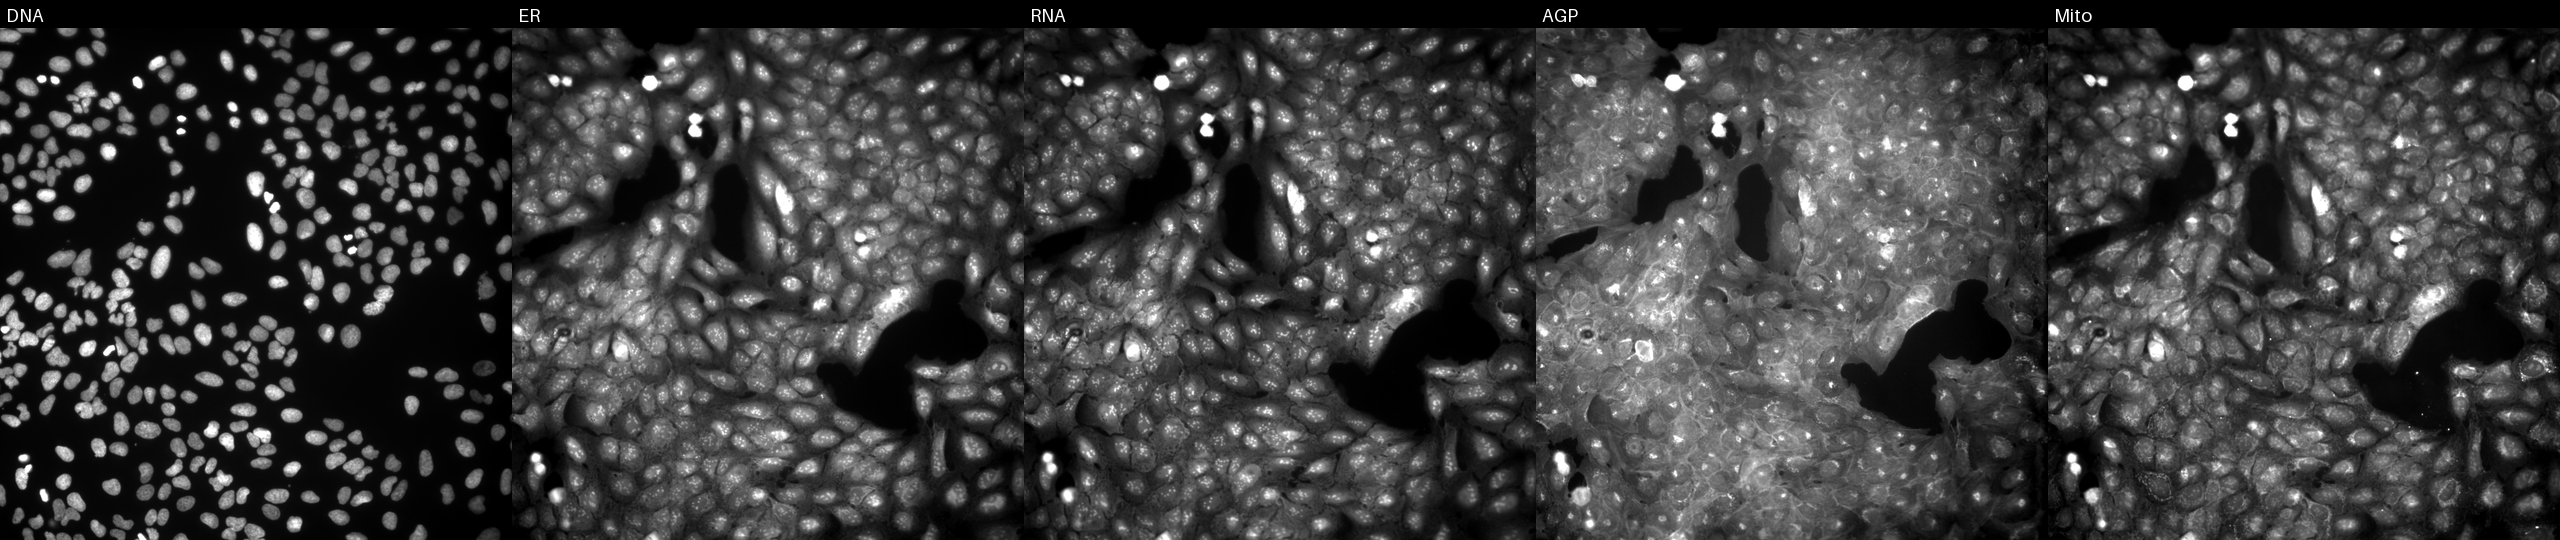
Five-channel Cell Painting image of U2OS cells treated with a small-molecule compound (InChIKey KKCNEENPQLJWOA-UHFFFAOYSA-N) (JUMP id JCP2022_045132). The five panels, left to right, show DNA (nuclei); ER (endoplasmic reticulum); RNA (nucleoli and cytoplasmic RNA); AGP (actin cytoskeleton, Golgi, and plasma membrane); Mito (mitochondria).